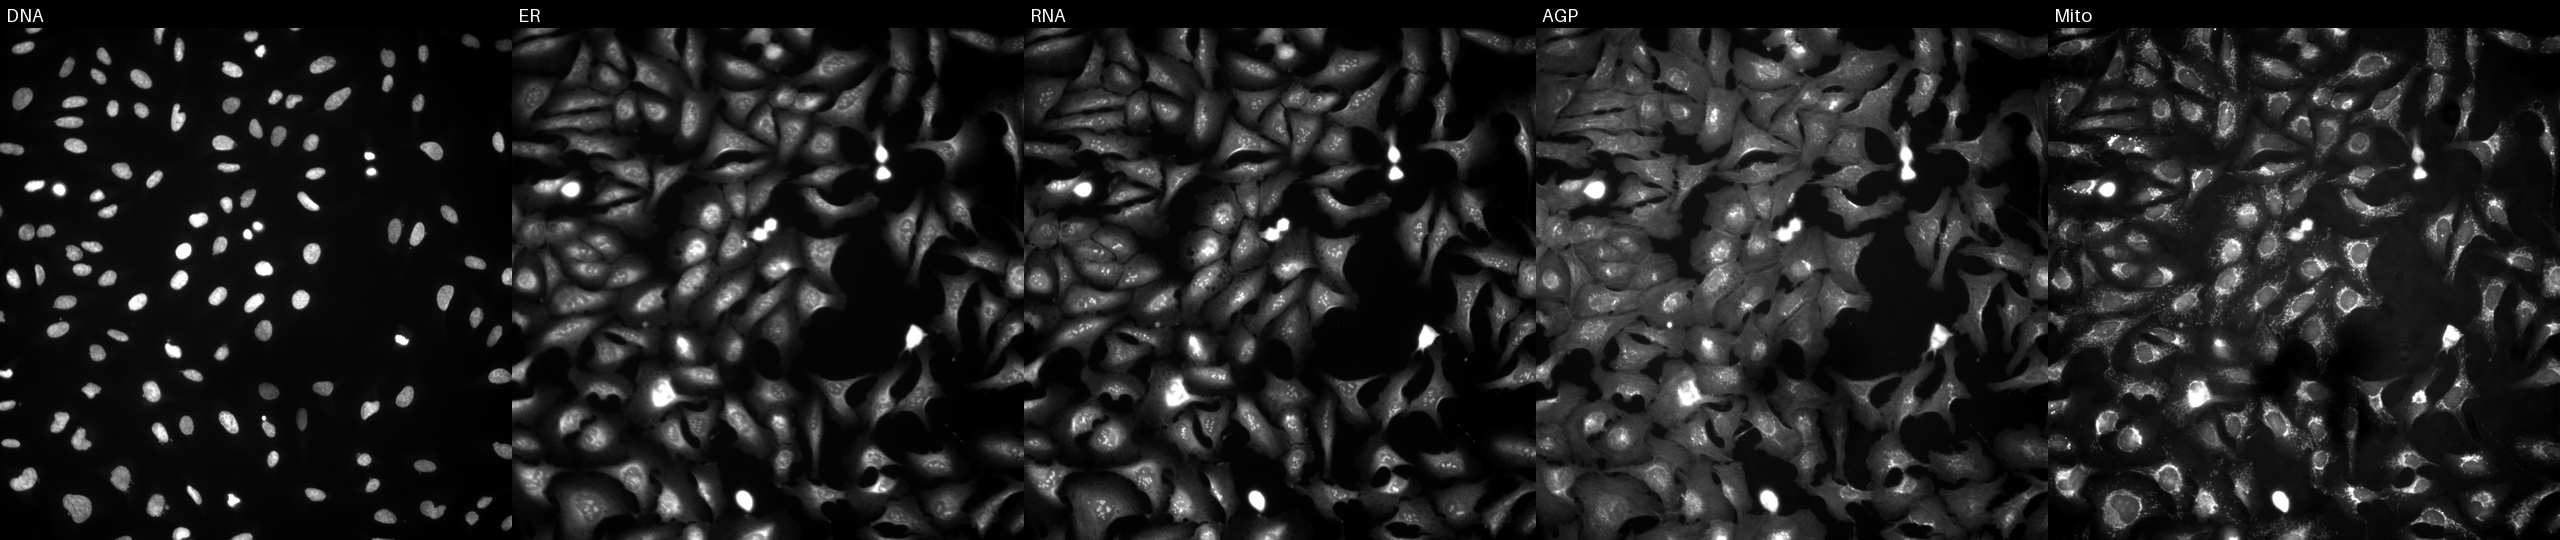
JUMP Cell Painting — ORF plate. U2OS cells with XLOC_l2_009328 overexpressed (ORF). Panels show, left to right, Hoechst 33342, concanavalin A, SYTO 14, phalloidin and WGA, MitoTracker.